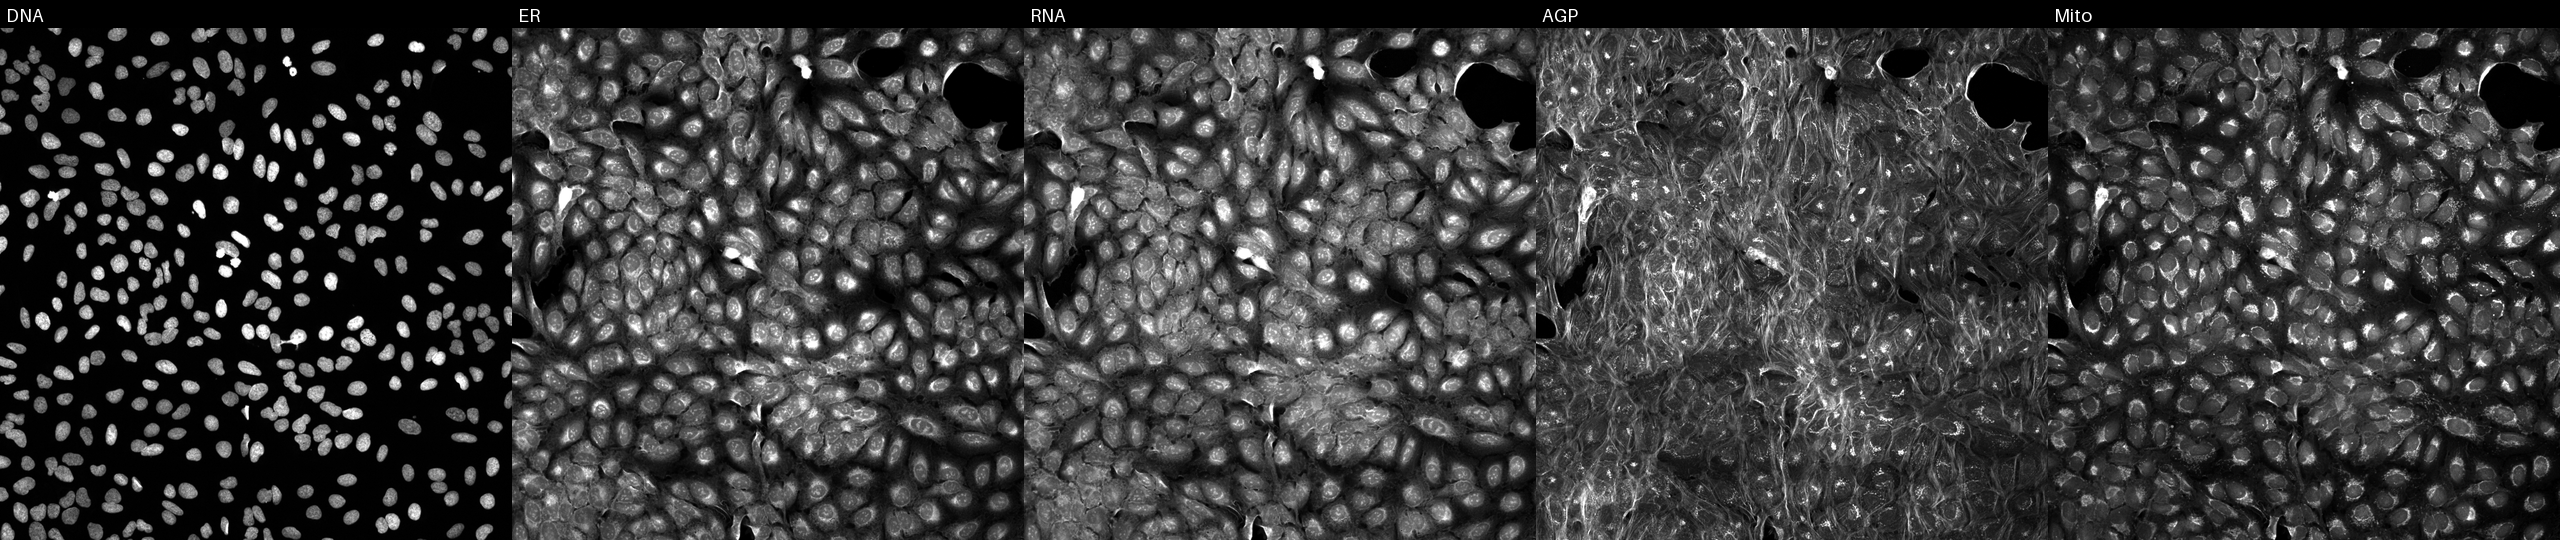
This image strip shows the five Cell Painting channels for a single field of U2OS cells perturbed with a small-molecule compound (InChIKey PBBGSZCBWVPOOL-UHFFFAOYSA-N). From left to right: DNA (nuclei); ER (endoplasmic reticulum); RNA (nucleoli and cytoplasmic RNA); AGP (actin cytoskeleton, Golgi, and plasma membrane); Mito (mitochondria). Source 5, plate ACPJUM032, well O22.